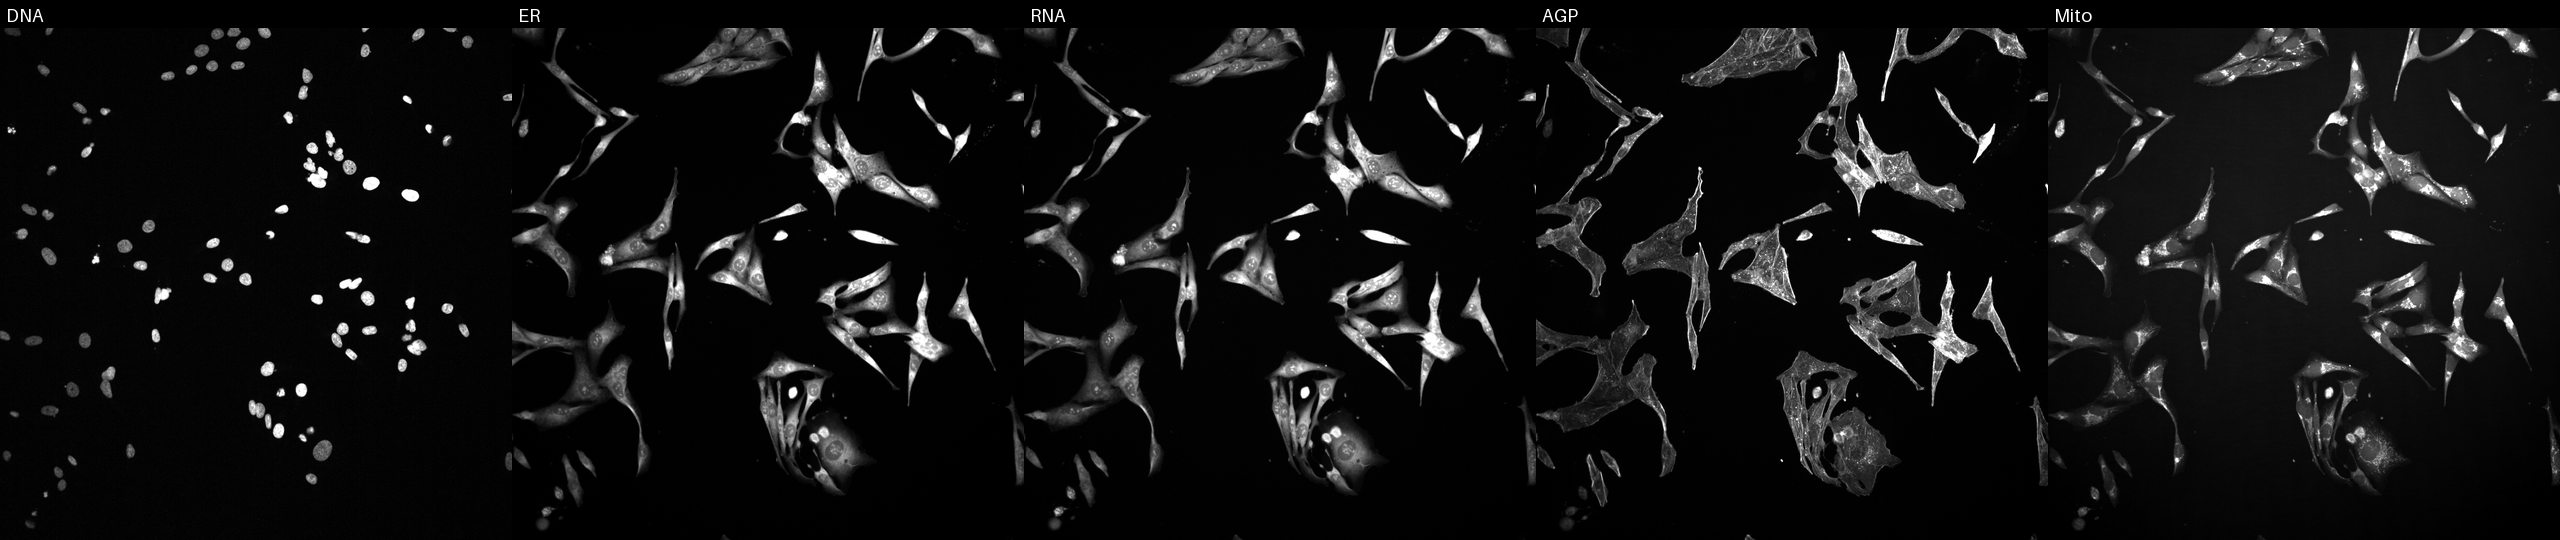
High-content fluorescence microscopy (Cell Painting). Cell line: U2OS. Perturbation: exposed to a small-molecule compound (InChIKey RYMZZMVNJRMUDD-UHFFFAOYSA-N) (JUMP id JCP2022_081555). Panels show, left to right, Hoechst 33342, concanavalin A, SYTO 14, phalloidin and WGA, MitoTracker. Source 2, plate 1053597936, well N02.